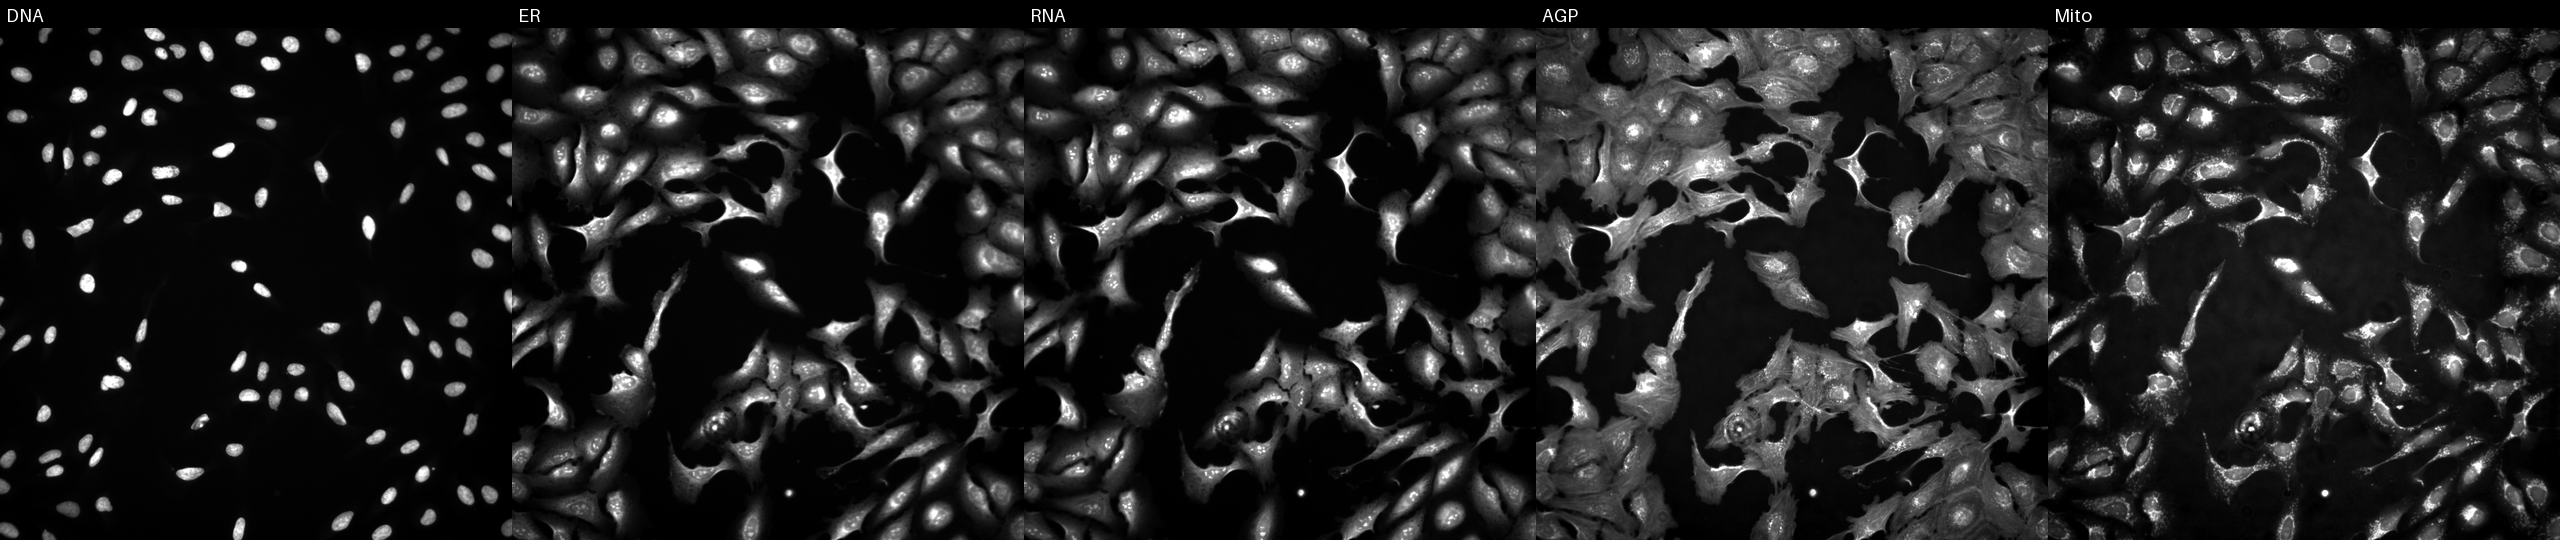
High-content fluorescence microscopy (Cell Painting). Cell line: U2OS. Perturbation: untreated (empty-well control) (JUMP id JCP2022_999999). Channels (left→right): DNA, ER, RNA, AGP, and Mito.